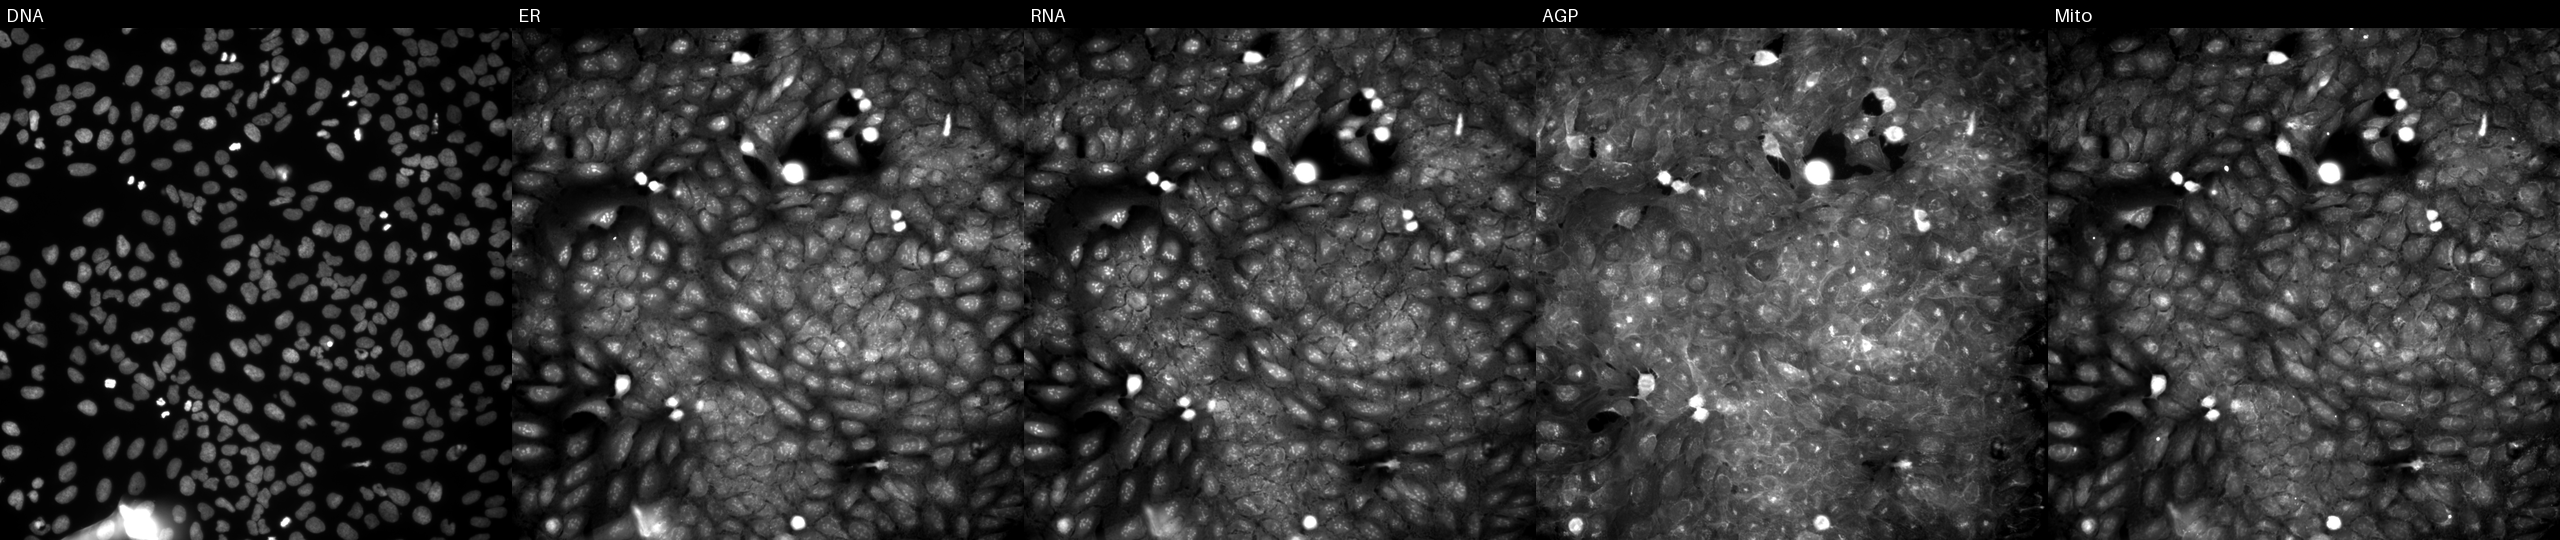
High-content fluorescence microscopy (Cell Painting). Cell line: U2OS. Perturbation: exposed to a small-molecule compound (InChIKey LPJUVMOAYGLXFX-UHFFFAOYSA-N) [SMILES: O=C(c1ccco1)N1CCn2c1nc1ccccc12]. Panels show, left to right, DNA, ER, RNA, AGP, and Mito.